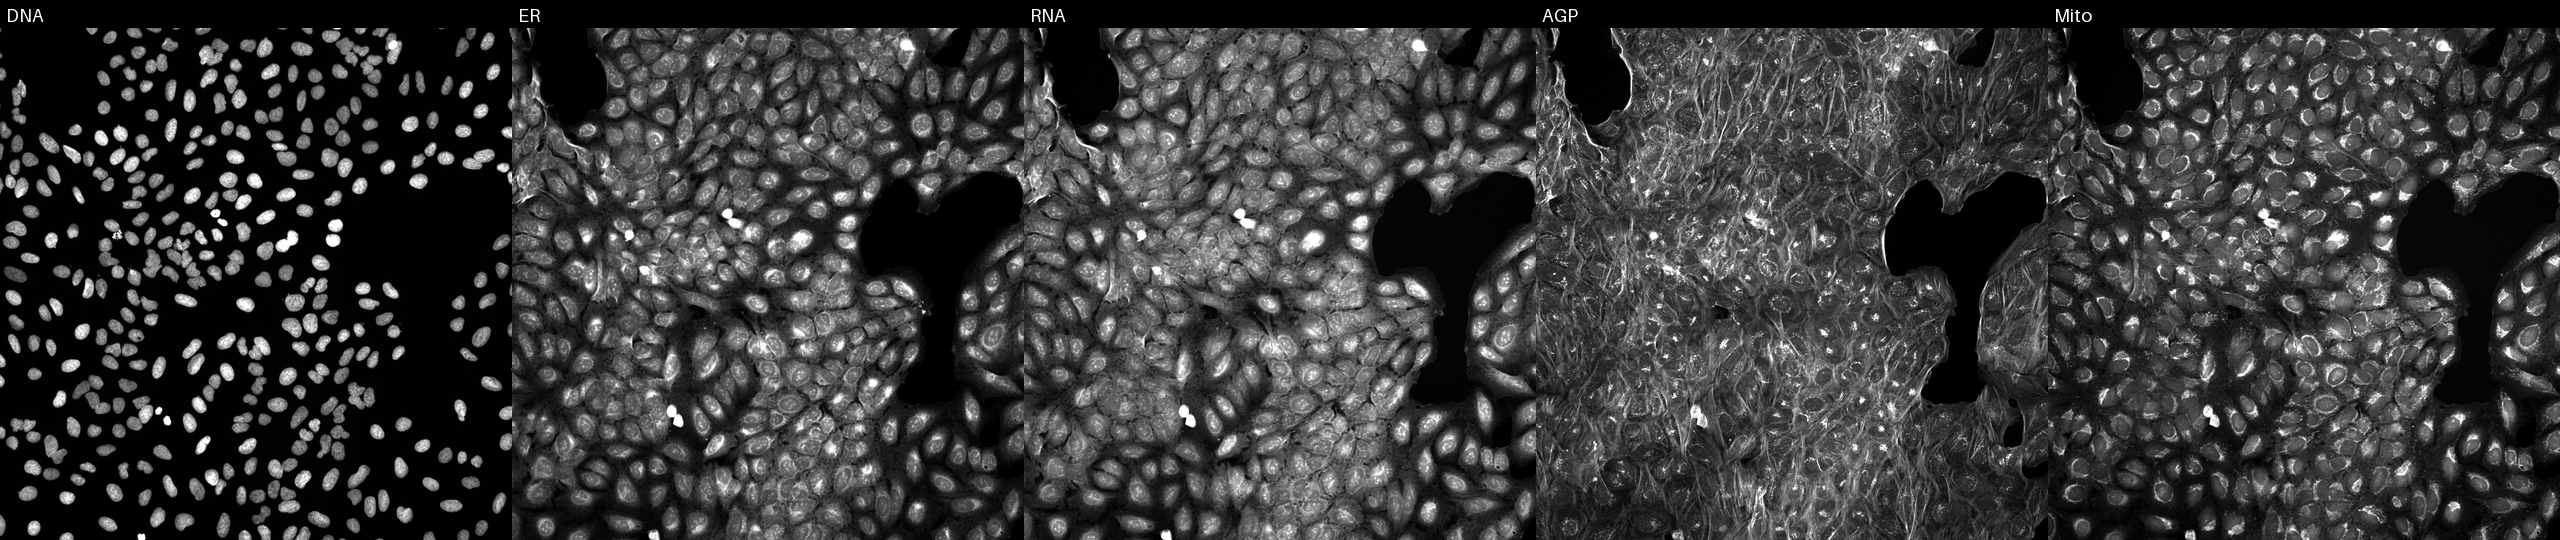
Five-channel Cell Painting image of U2OS cells exposed to a small-molecule compound (InChIKey ULYONBAOIMCNEH-UHFFFAOYSA-N) (JUMP id JCP2022_090051). Channels (left→right): DNA (nuclei); ER (endoplasmic reticulum); RNA (nucleoli and cytoplasmic RNA); AGP (actin cytoskeleton, Golgi, and plasma membrane); Mito (mitochondria). Source 5, plate ACPJUM012, well H23.